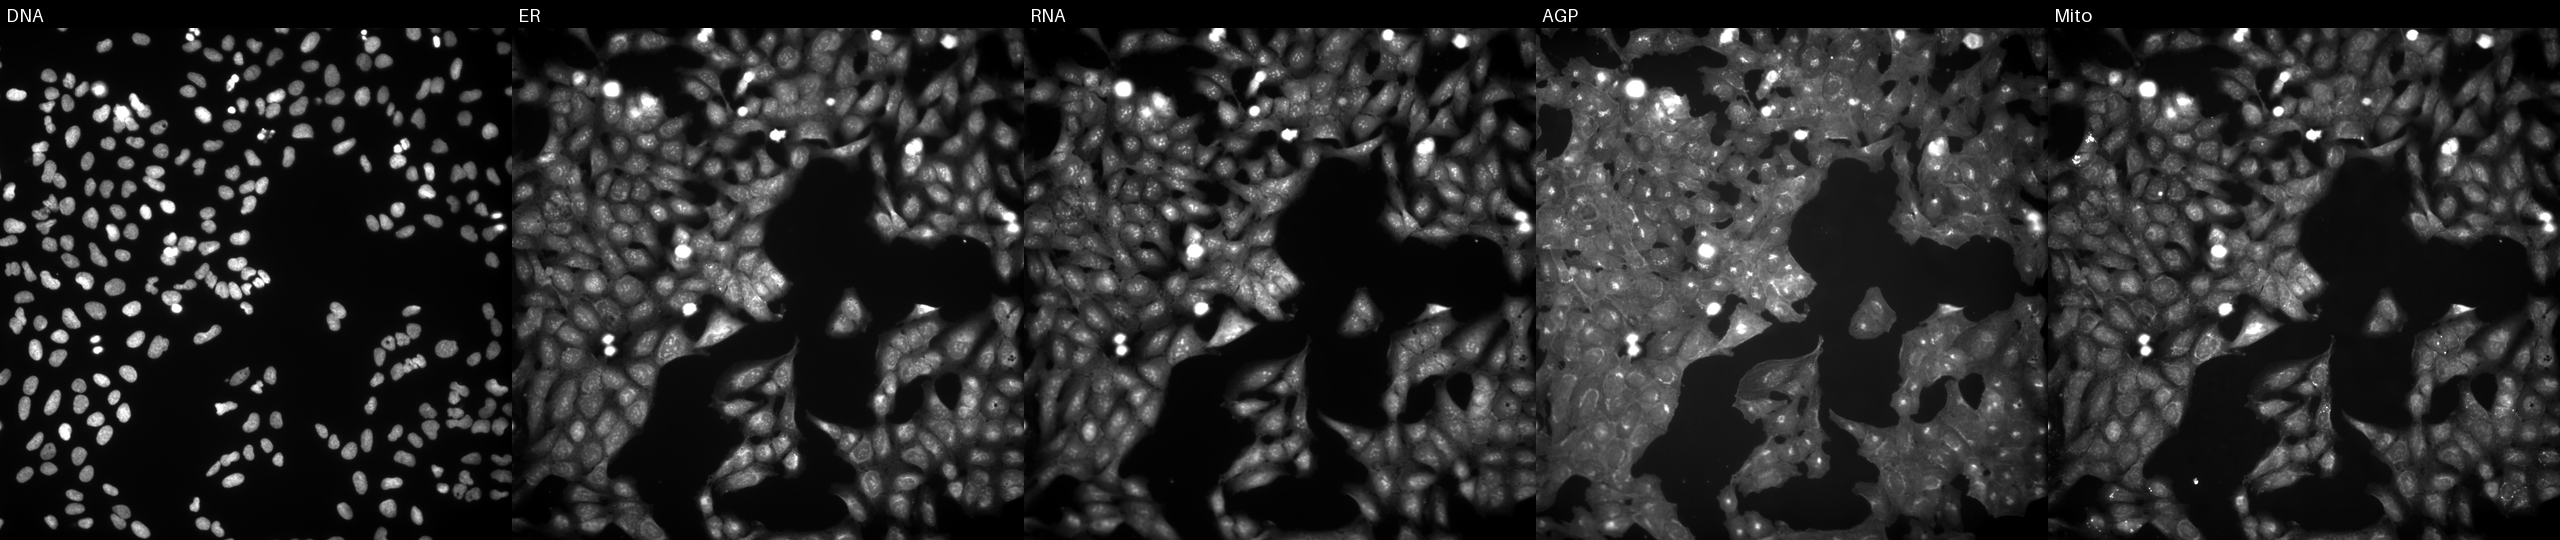
High-content fluorescence microscopy (Cell Painting). Cell line: U2OS. Perturbation: treated with NVS-PAK1-1 (positive-control compound). From left to right: Hoechst 33342, concanavalin A, SYTO 14, phalloidin and WGA, MitoTracker.